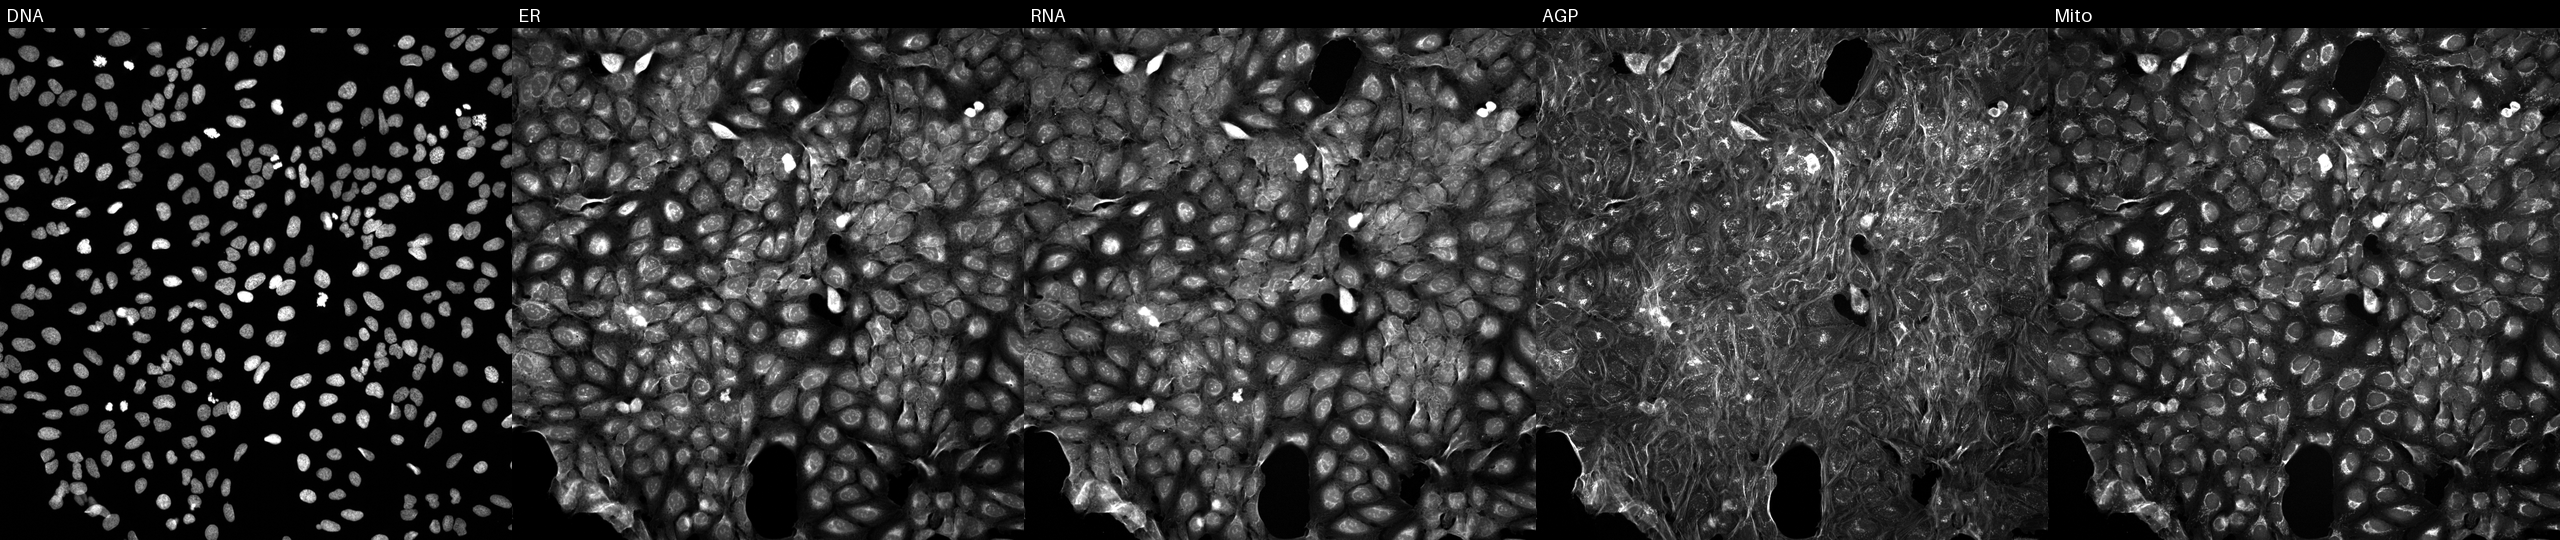
U2OS cells, Cell Painting assay, treated with a small-molecule compound (InChIKey NOIIUHRQUVNIDD-UHFFFAOYSA-N) (JUMP id JCP2022_060311). From left to right: DNA (nuclei); ER (endoplasmic reticulum); RNA (nucleoli and cytoplasmic RNA); AGP (actin cytoskeleton, Golgi, and plasma membrane); Mito (mitochondria). Each panel is percentile-stretched 16-bit fluorescence. Source 5, plate ACPJUM012, well P10.